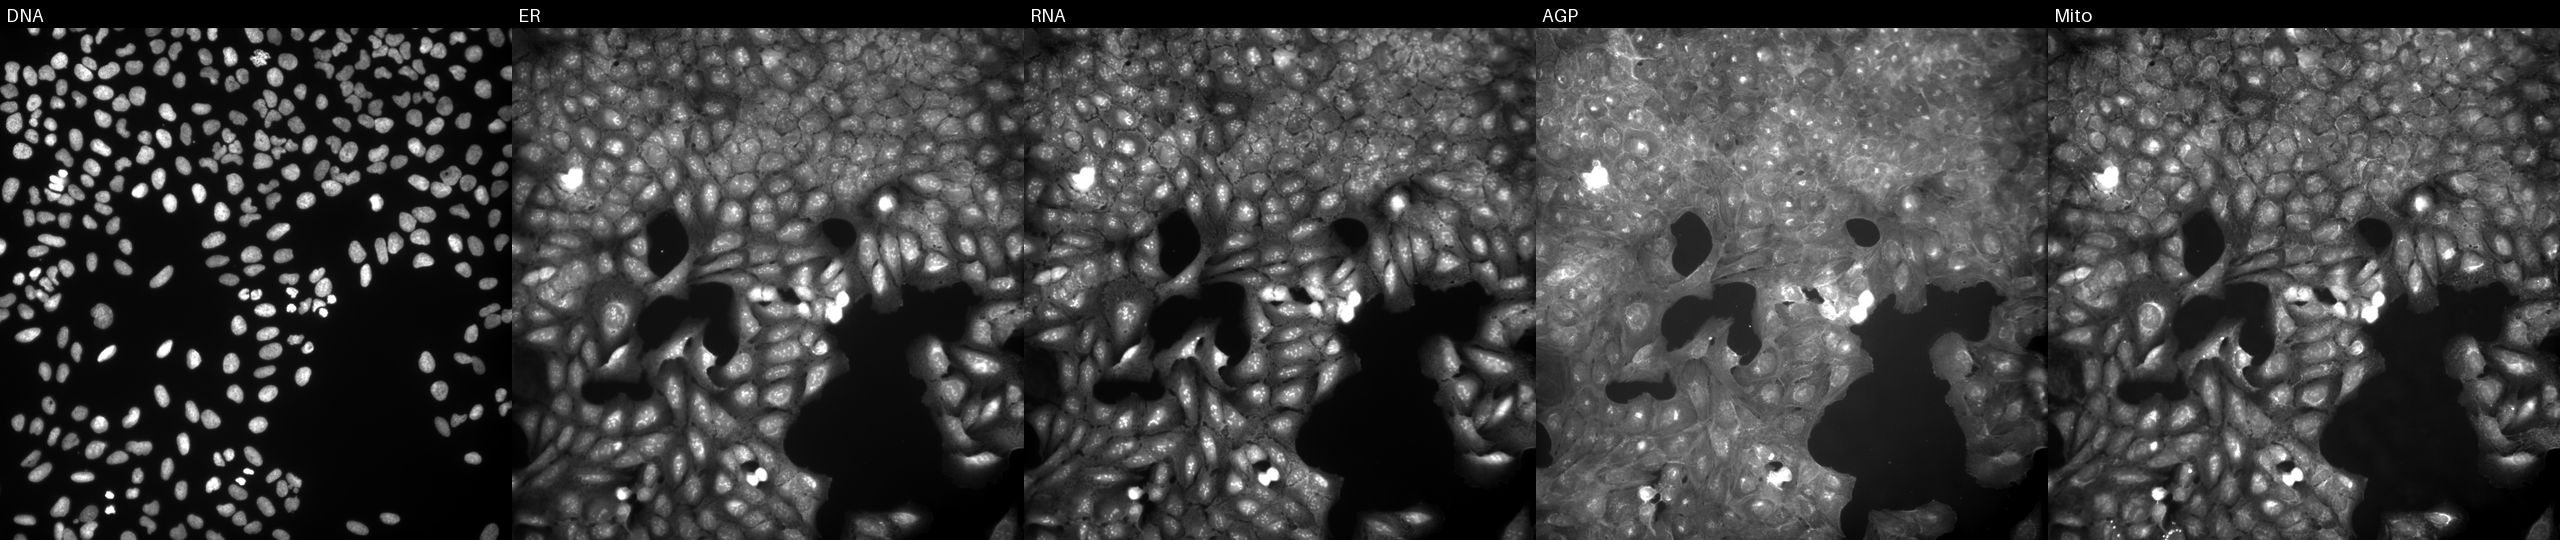
Five-channel Cell Painting image of U2OS cells treated with a small-molecule compound (InChIKey IGZHOJVHMBULCK-UHFFFAOYSA-N). From left to right: Hoechst 33342, concanavalin A, SYTO 14, phalloidin and WGA, MitoTracker.